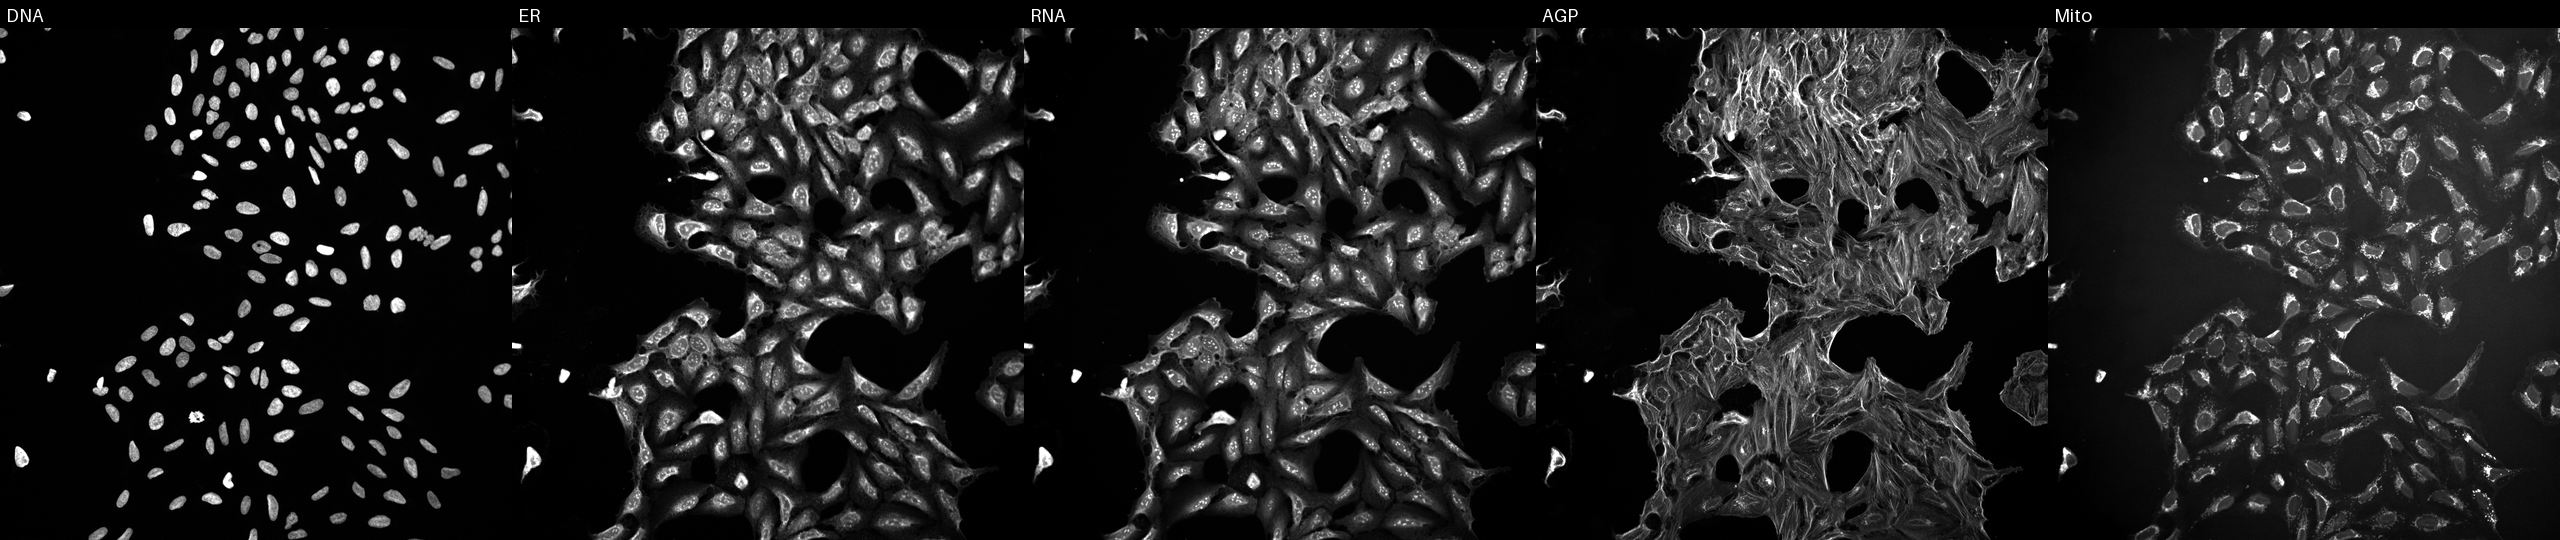
The five panels, left to right, show Hoechst 33342, concanavalin A, SYTO 14, phalloidin and WGA, MitoTracker. U2OS osteosarcoma cells perturbed with a small-molecule compound (InChIKey CKTSBUTUHBMZGZ-UHFFFAOYSA-N). Cell Painting assay, JUMP-CP dataset.